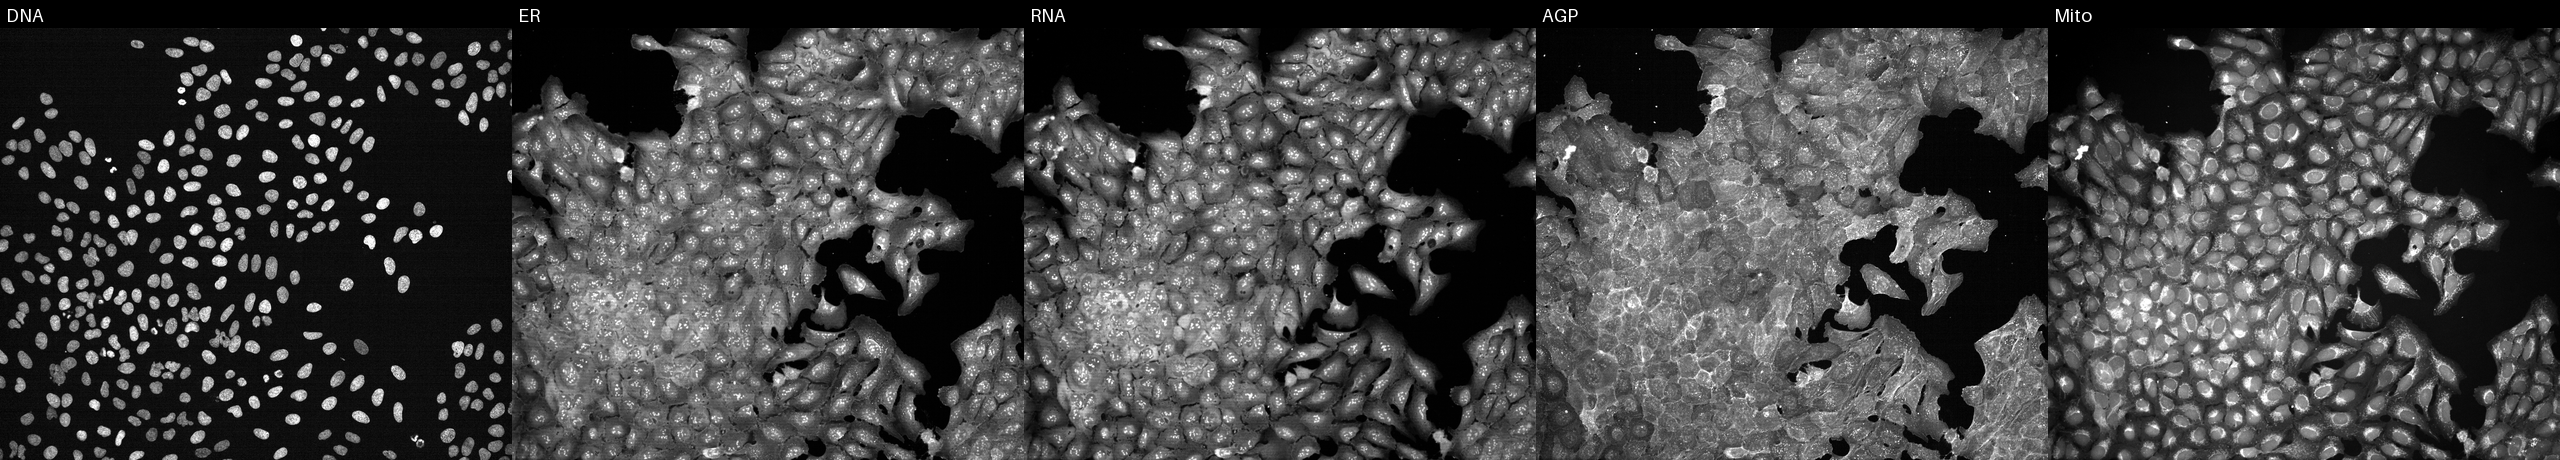
The five panels, left to right, show Hoechst 33342, concanavalin A, SYTO 14, phalloidin and WGA, MitoTracker. U2OS osteosarcoma cells exposed to a small-molecule compound (InChIKey GCUCIFQCGJIRNT-UHFFFAOYSA-N) (JUMP id JCP2022_024601). Cell Painting assay, JUMP-CP dataset. Source 7, plate CP2-SC1-25, well C07.